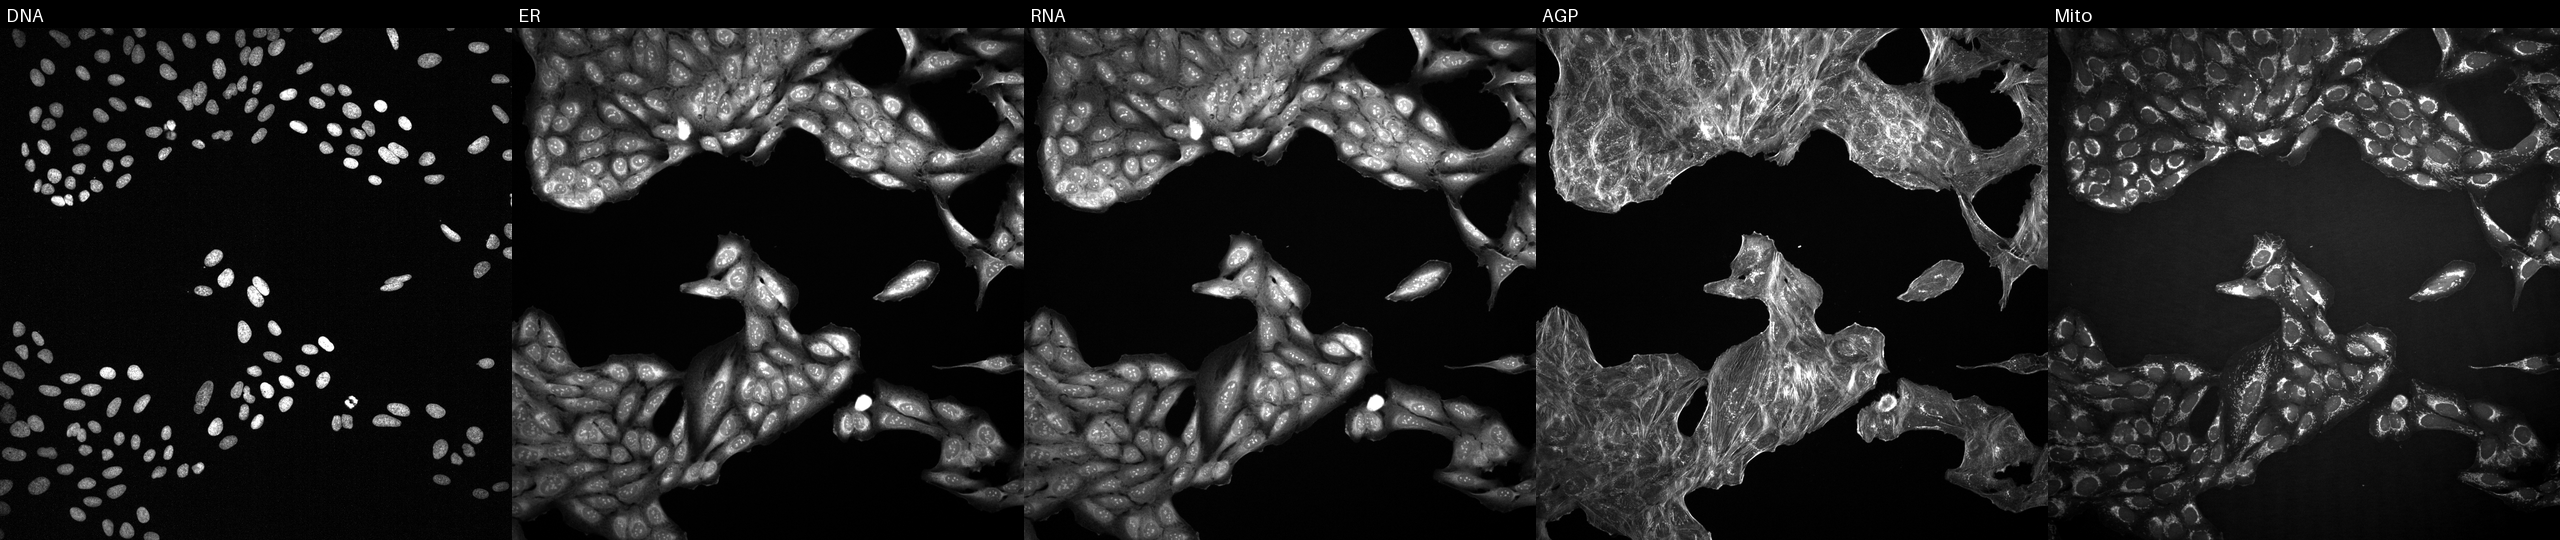
High-content fluorescence microscopy (Cell Painting). Cell line: U2OS. Perturbation: exposed to a small-molecule compound. The five panels, left to right, show Hoechst 33342, concanavalin A, SYTO 14, phalloidin and WGA, MitoTracker.